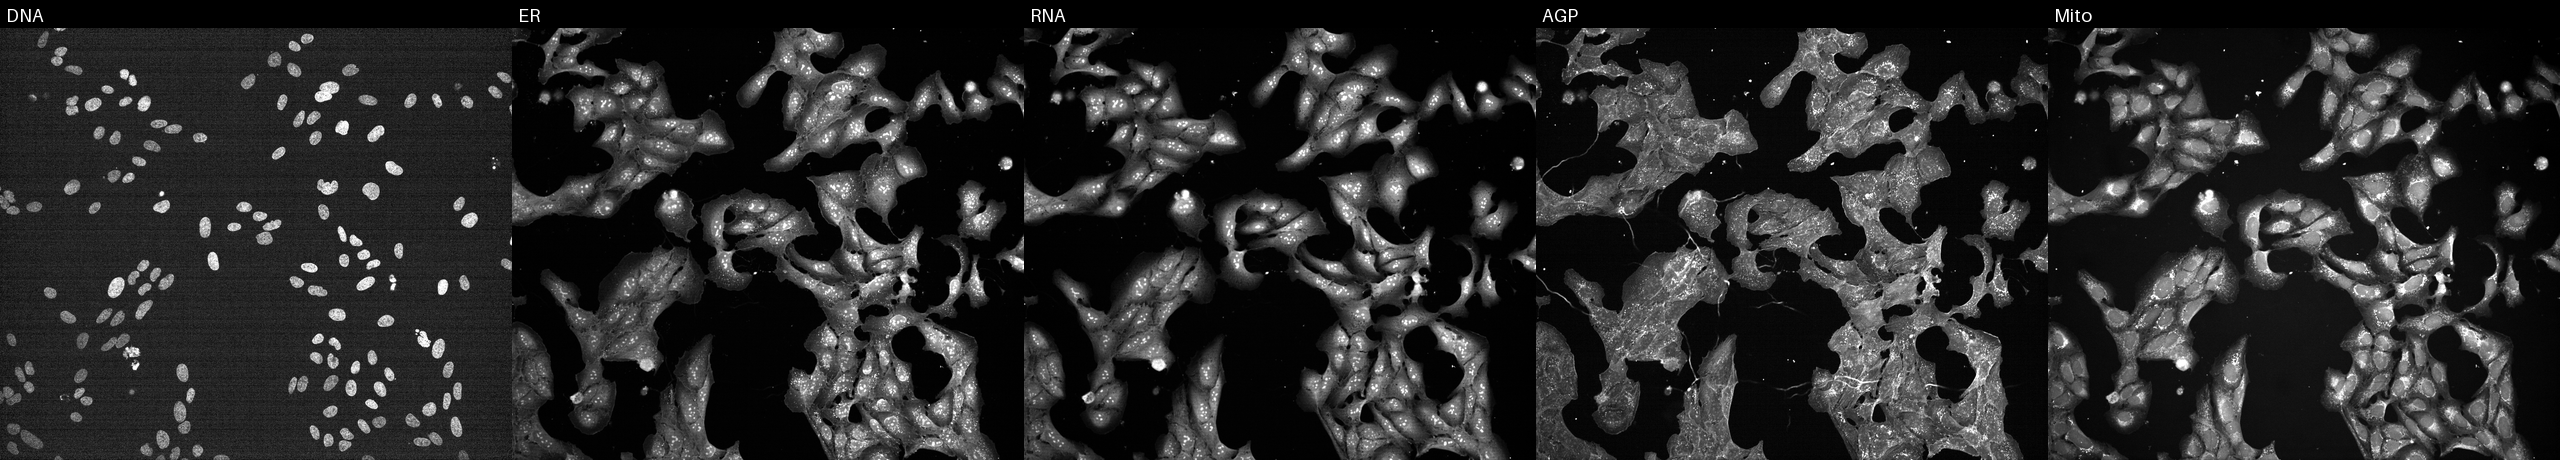
This image strip shows the five Cell Painting channels for a single field of U2OS cells treated with a small-molecule compound (InChIKey UTBOEBCWXGDOGI-UHFFFAOYSA-N). The five panels, left to right, show DNA (nuclei); ER (endoplasmic reticulum); RNA (nucleoli and cytoplasmic RNA); AGP (actin cytoskeleton, Golgi, and plasma membrane); Mito (mitochondria).